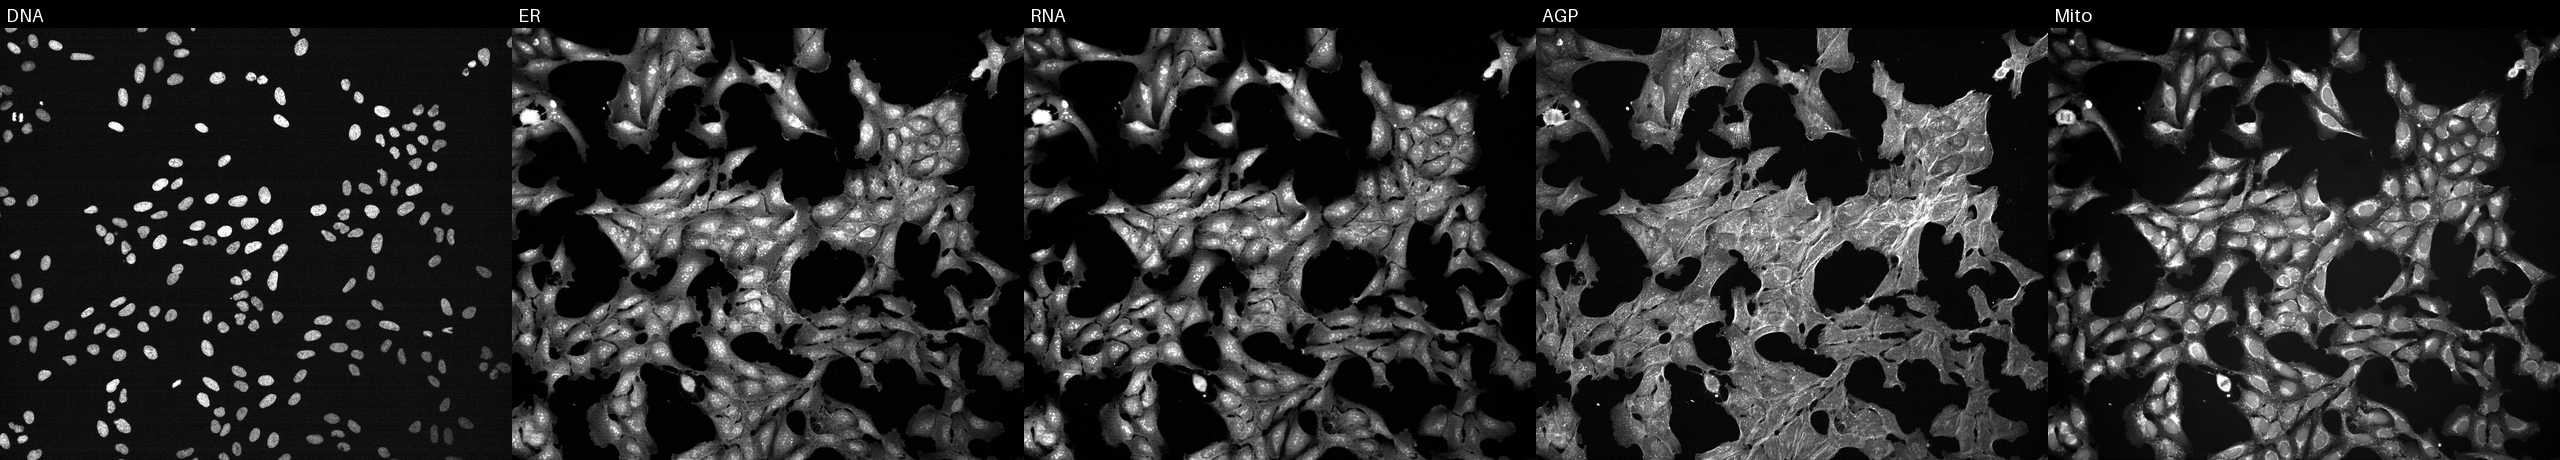
JUMP Cell Painting — TARGET2 plate. U2OS cells treated with DMSO vehicle only (negative control). The five panels, left to right, show DNA, ER, RNA, AGP, and Mito. Source 7, plate CP3-SC1-25, well L23.